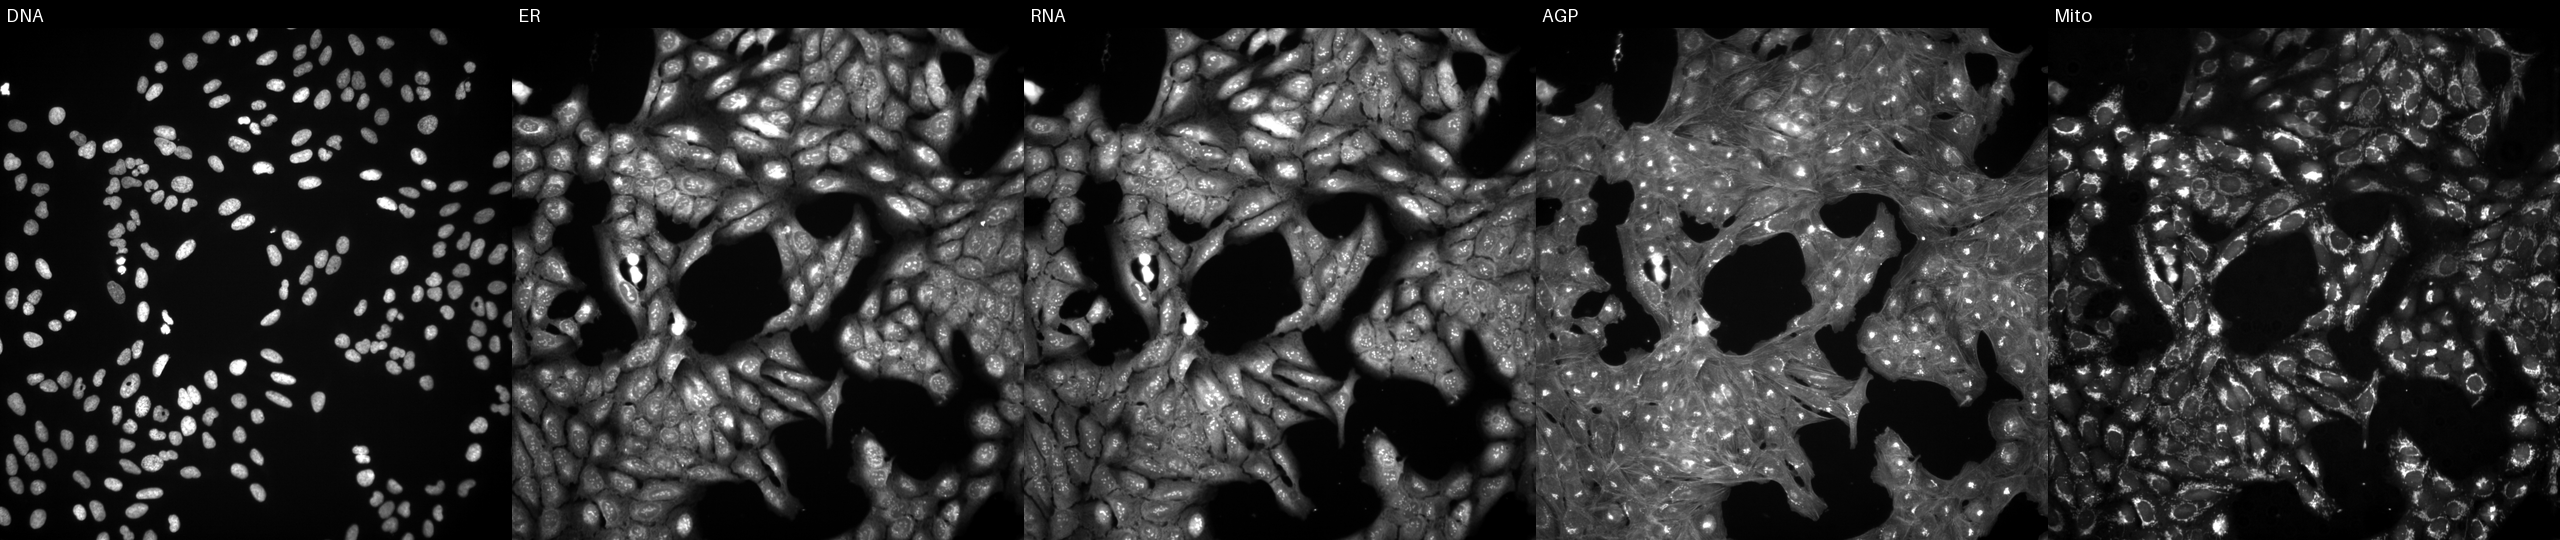
This image strip shows the five Cell Painting channels for a single field of U2OS cells perturbed with a small-molecule compound (InChIKey WJBLNOPPDWQMCH-UHFFFAOYSA-N) (JUMP id JCP2022_099089). Panels show, left to right, DNA, ER, RNA, AGP, and Mito. Source 3, plate JCPQC052, well O02.